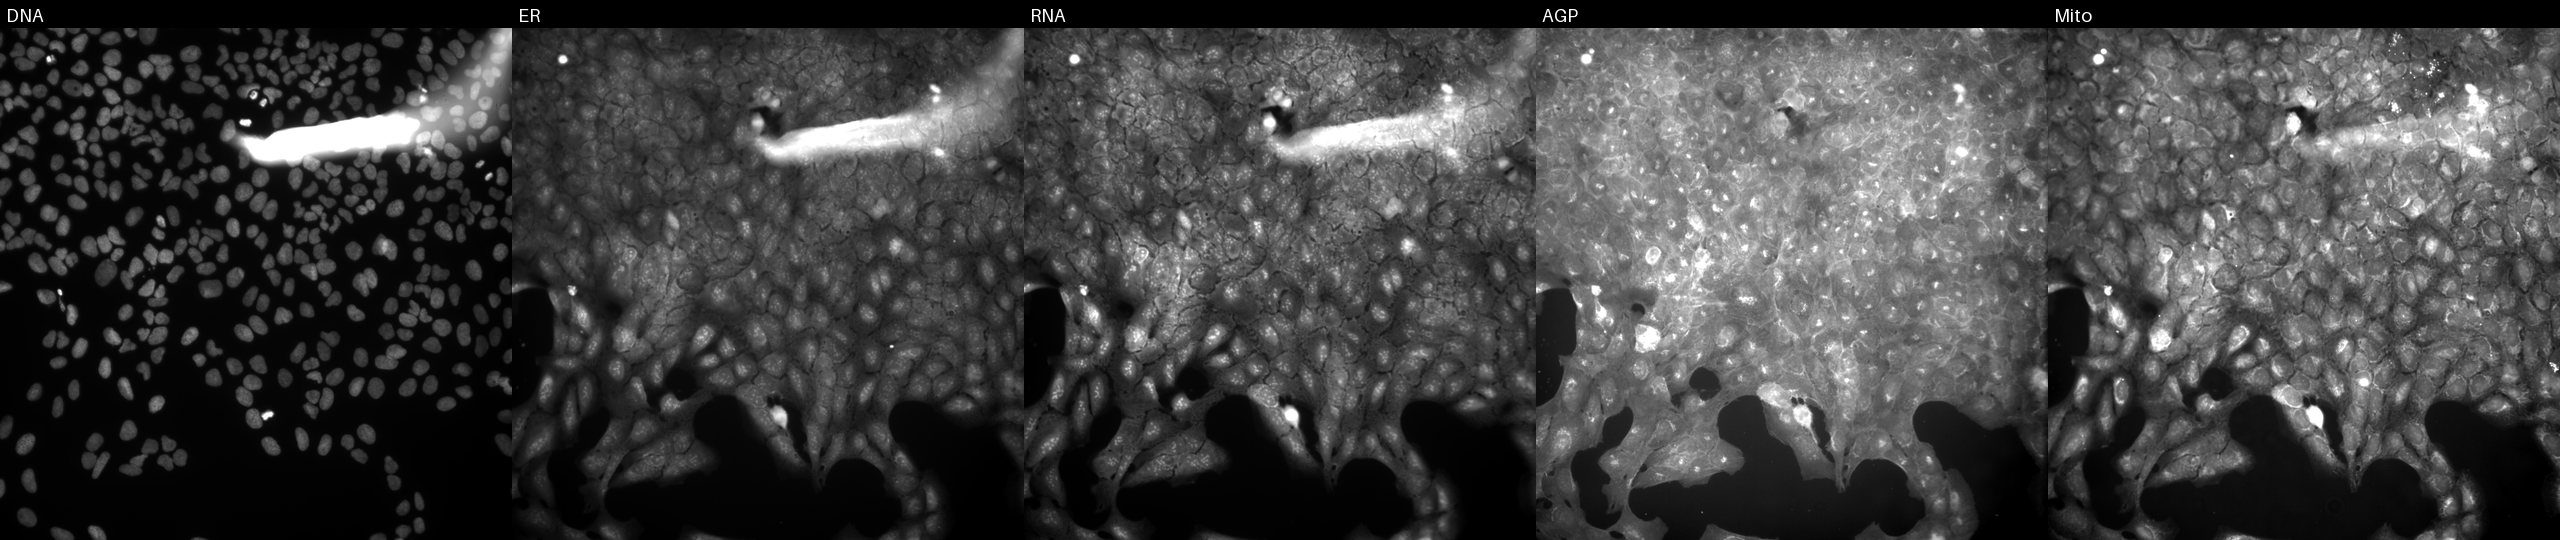
Five-channel Cell Painting image of U2OS cells exposed to a small-molecule compound (InChIKey VFBZCERTALUHAX-UHFFFAOYSA-N) (JUMP id JCP2022_093546). From left to right: DNA (nuclei); ER (endoplasmic reticulum); RNA (nucleoli and cytoplasmic RNA); AGP (actin cytoskeleton, Golgi, and plasma membrane); Mito (mitochondria).